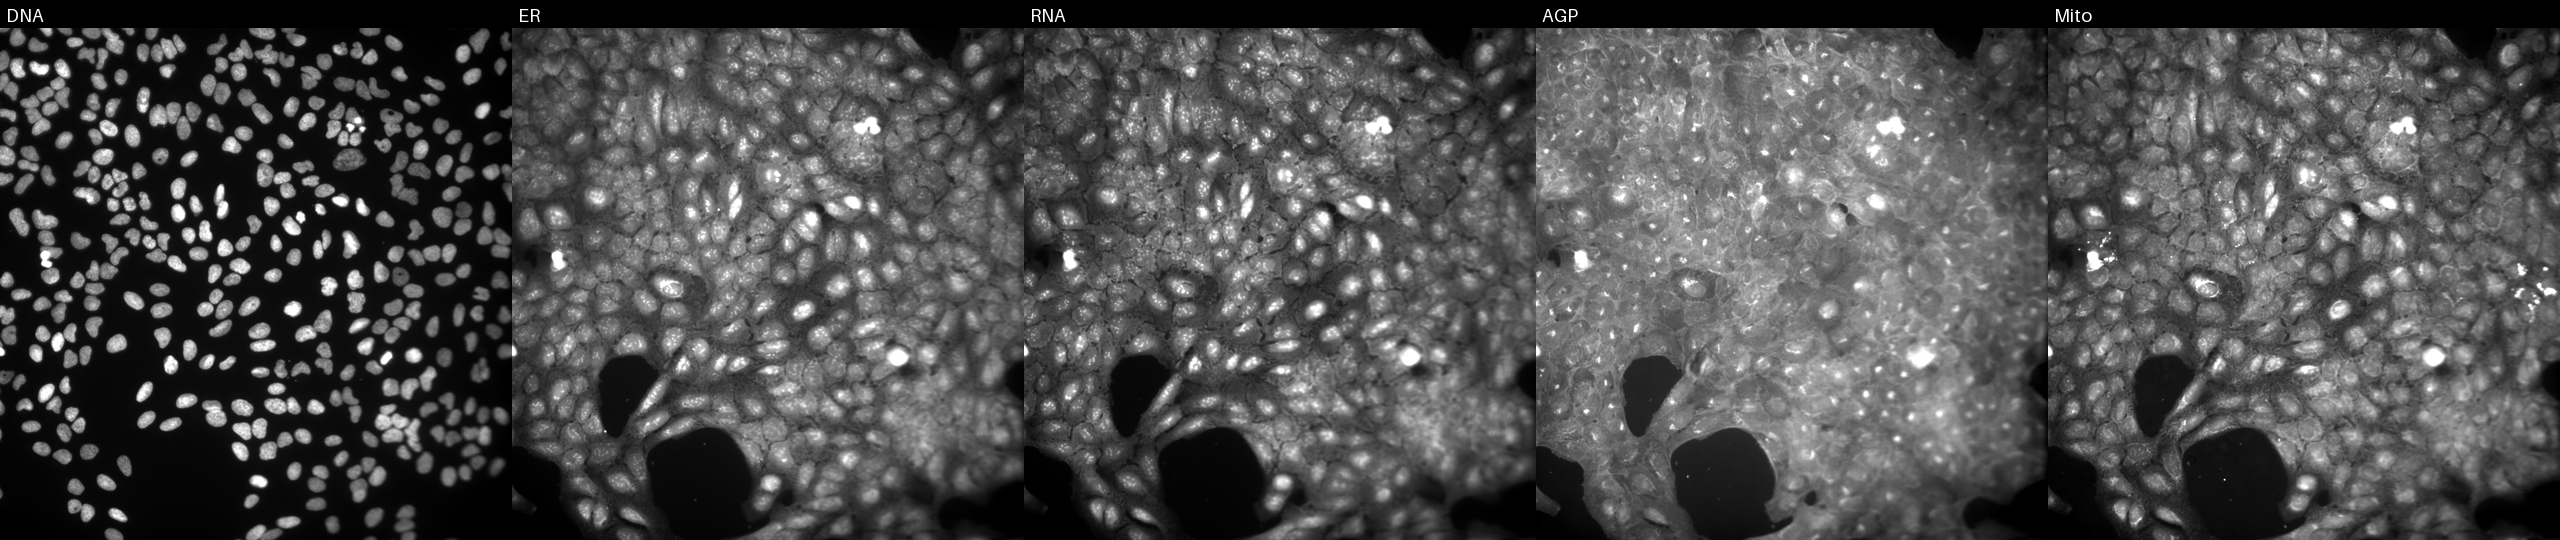
Five-channel Cell Painting image of U2OS cells exposed to a small-molecule compound (InChIKey KINUCWHRJPFQQY-UHFFFAOYSA-N). Channels (left→right): DNA (nuclei); ER (endoplasmic reticulum); RNA (nucleoli and cytoplasmic RNA); AGP (actin cytoskeleton, Golgi, and plasma membrane); Mito (mitochondria). Source 9, plate GR00003382, well U44.